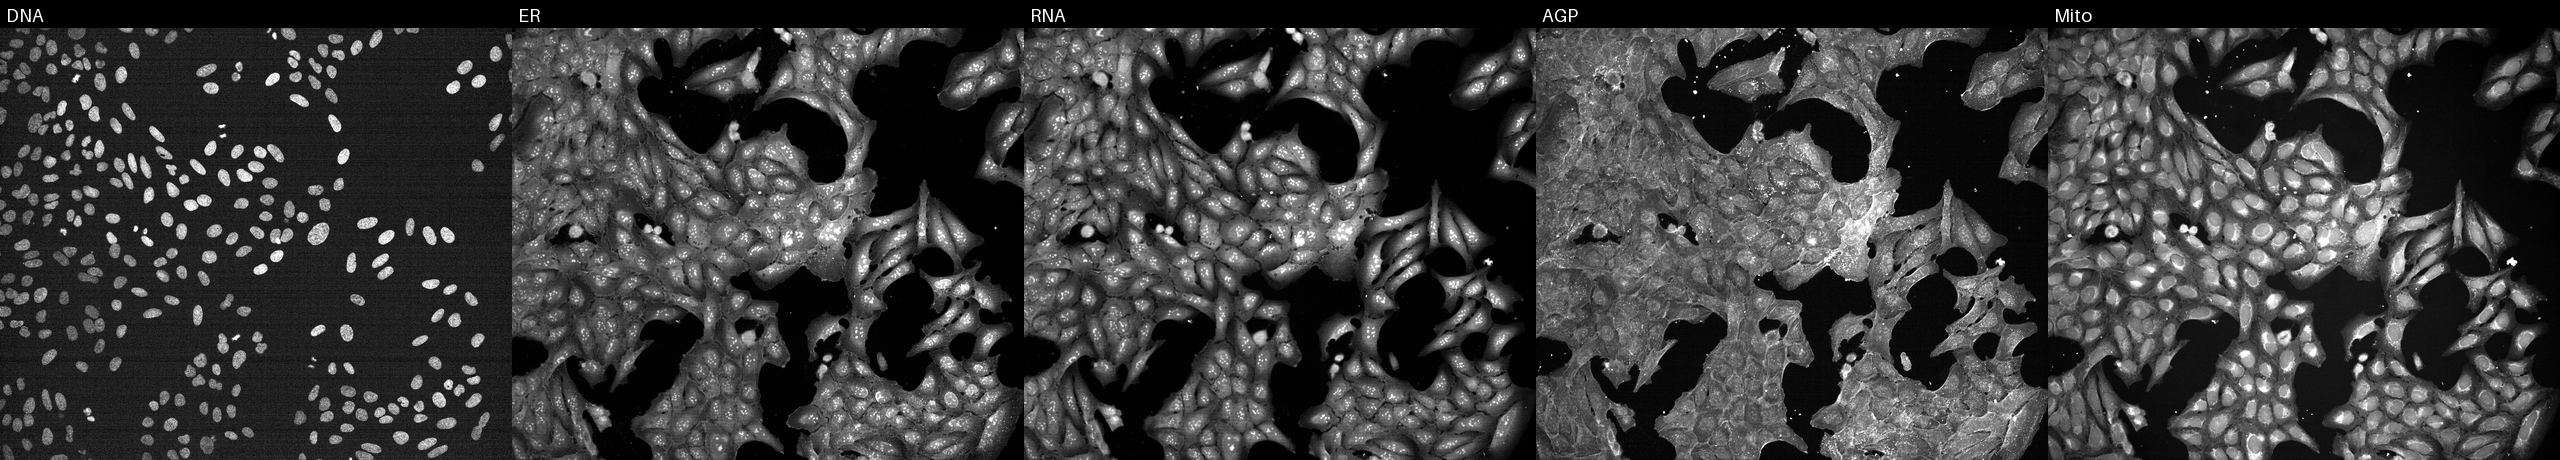
JUMP Cell Painting — TARGET2 plate. U2OS cells perturbed with a small-molecule compound (InChIKey PWKSKIMOESPYIA-UHFFFAOYSA-N). From left to right: Hoechst 33342, concanavalin A, SYTO 14, phalloidin and WGA, MitoTracker.